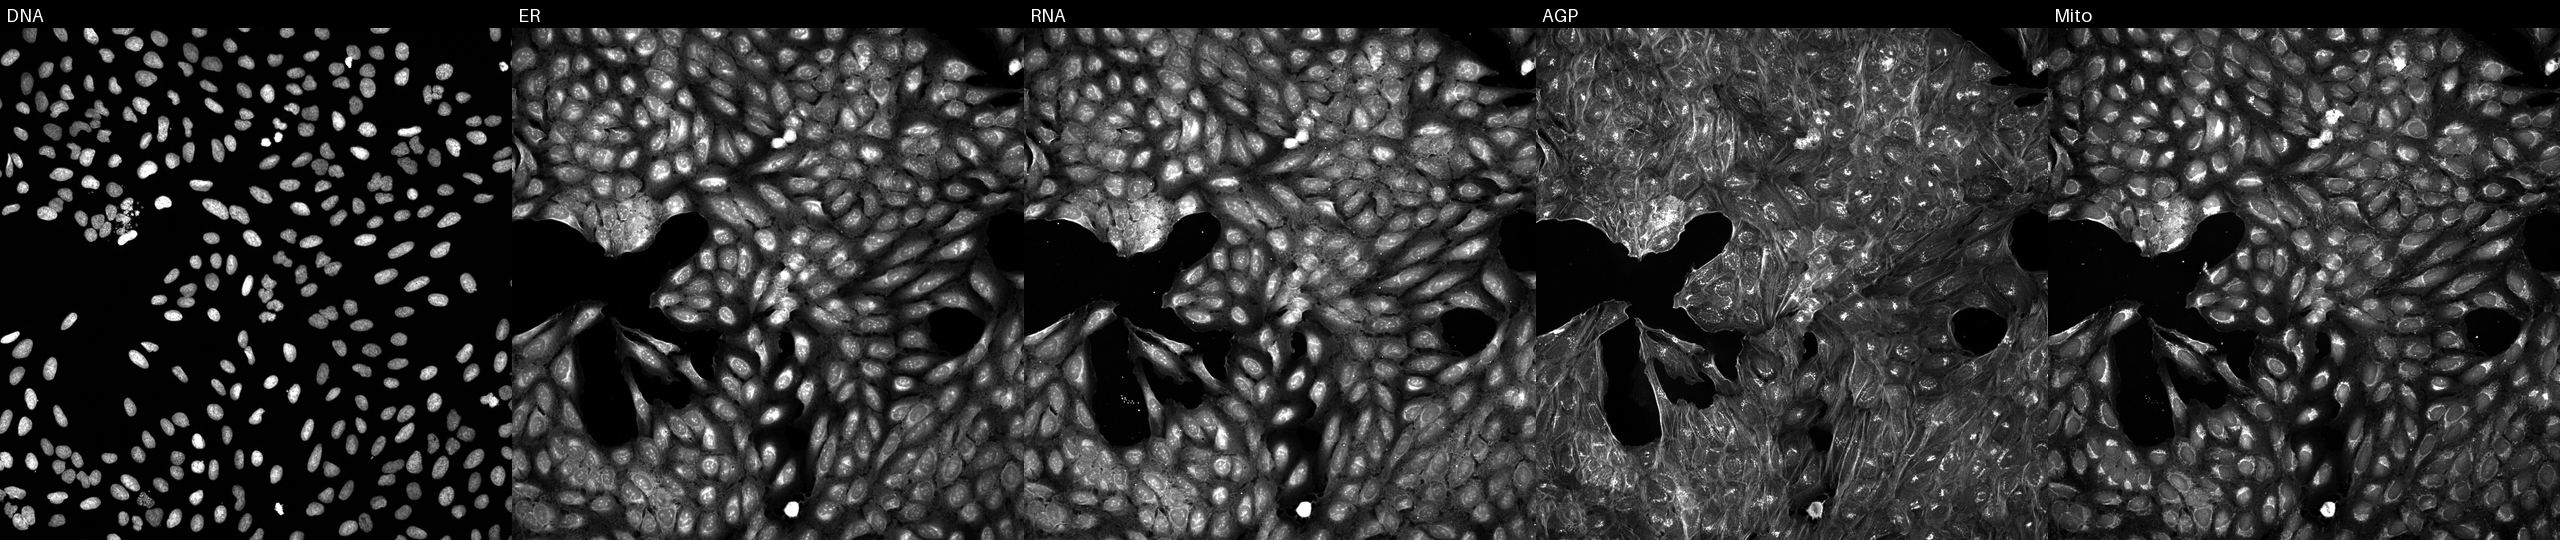
Five-channel Cell Painting image of U2OS cells exposed to a small-molecule compound. Channels (left→right): Hoechst 33342, concanavalin A, SYTO 14, phalloidin and WGA, MitoTracker. Source 5, plate APTJUM106, well F04.